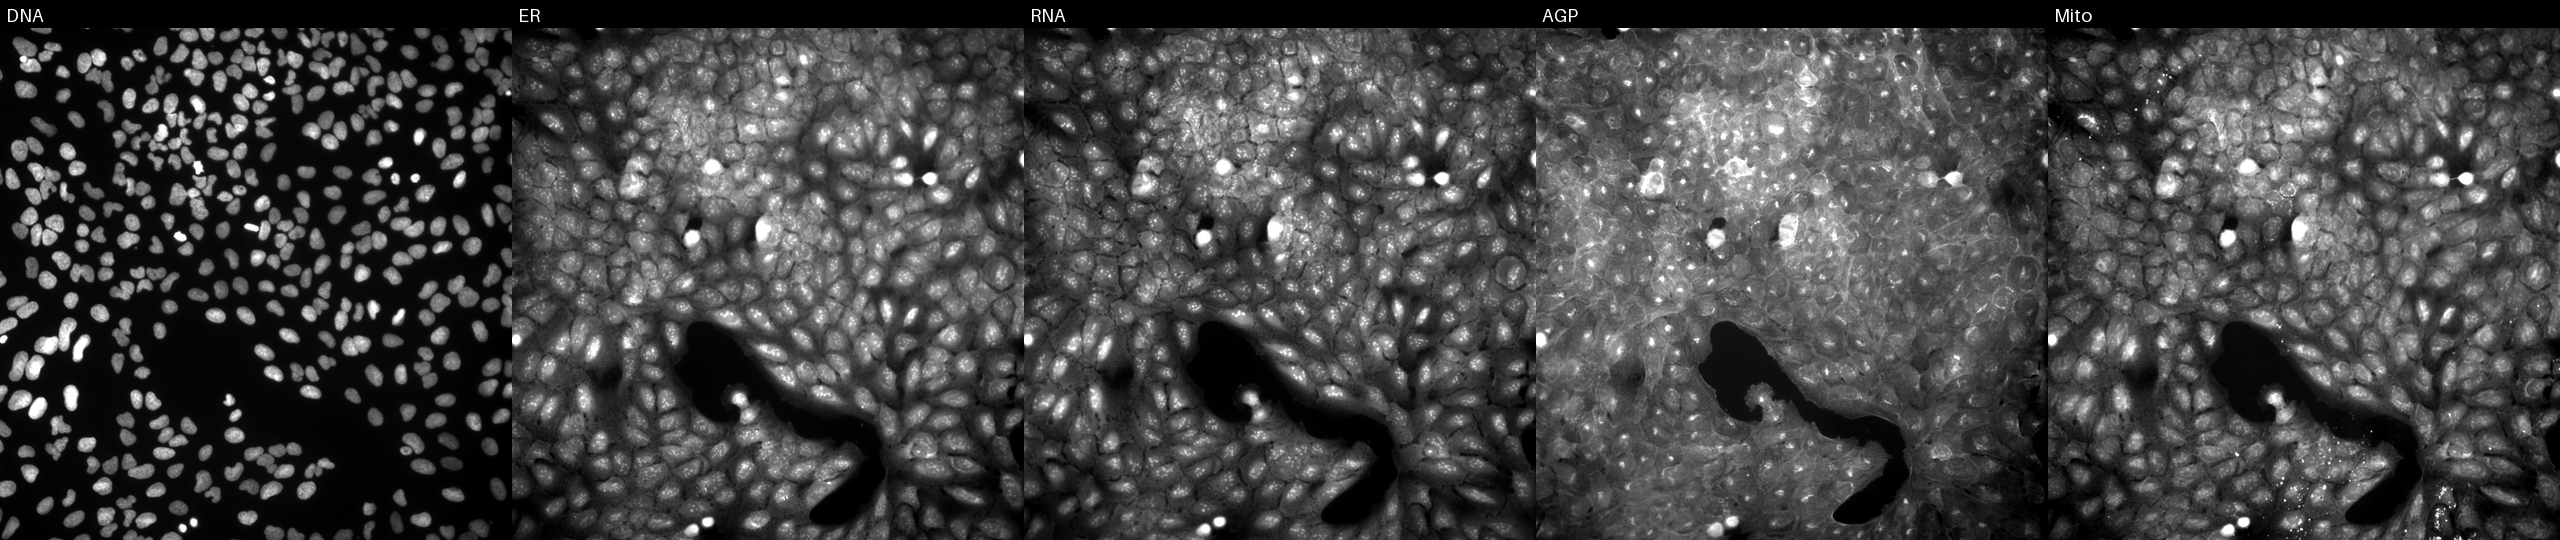
Five-channel Cell Painting image of U2OS cells exposed to DMSO alone as a negative control (JUMP id JCP2022_033924). Channels (left→right): DNA (nuclei); ER (endoplasmic reticulum); RNA (nucleoli and cytoplasmic RNA); AGP (actin cytoskeleton, Golgi, and plasma membrane); Mito (mitochondria).